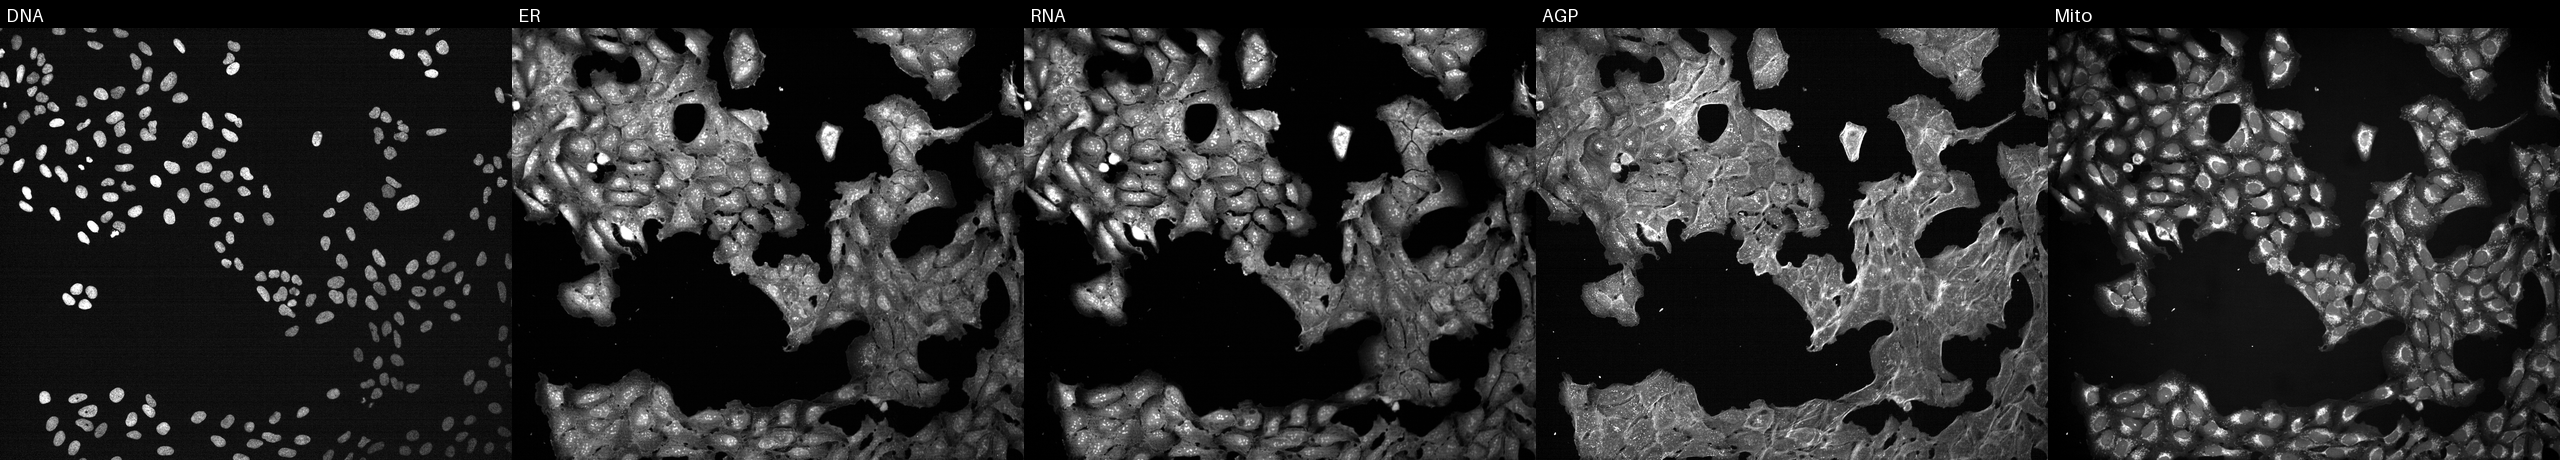
JUMP Cell Painting — TARGET2 plate. U2OS cells perturbed with a small-molecule compound (InChIKey KAQKFAOMNZTLHT-UHFFFAOYSA-N) (JUMP id JCP2022_043332). Channels (left→right): Hoechst 33342, concanavalin A, SYTO 14, phalloidin and WGA, MitoTracker.